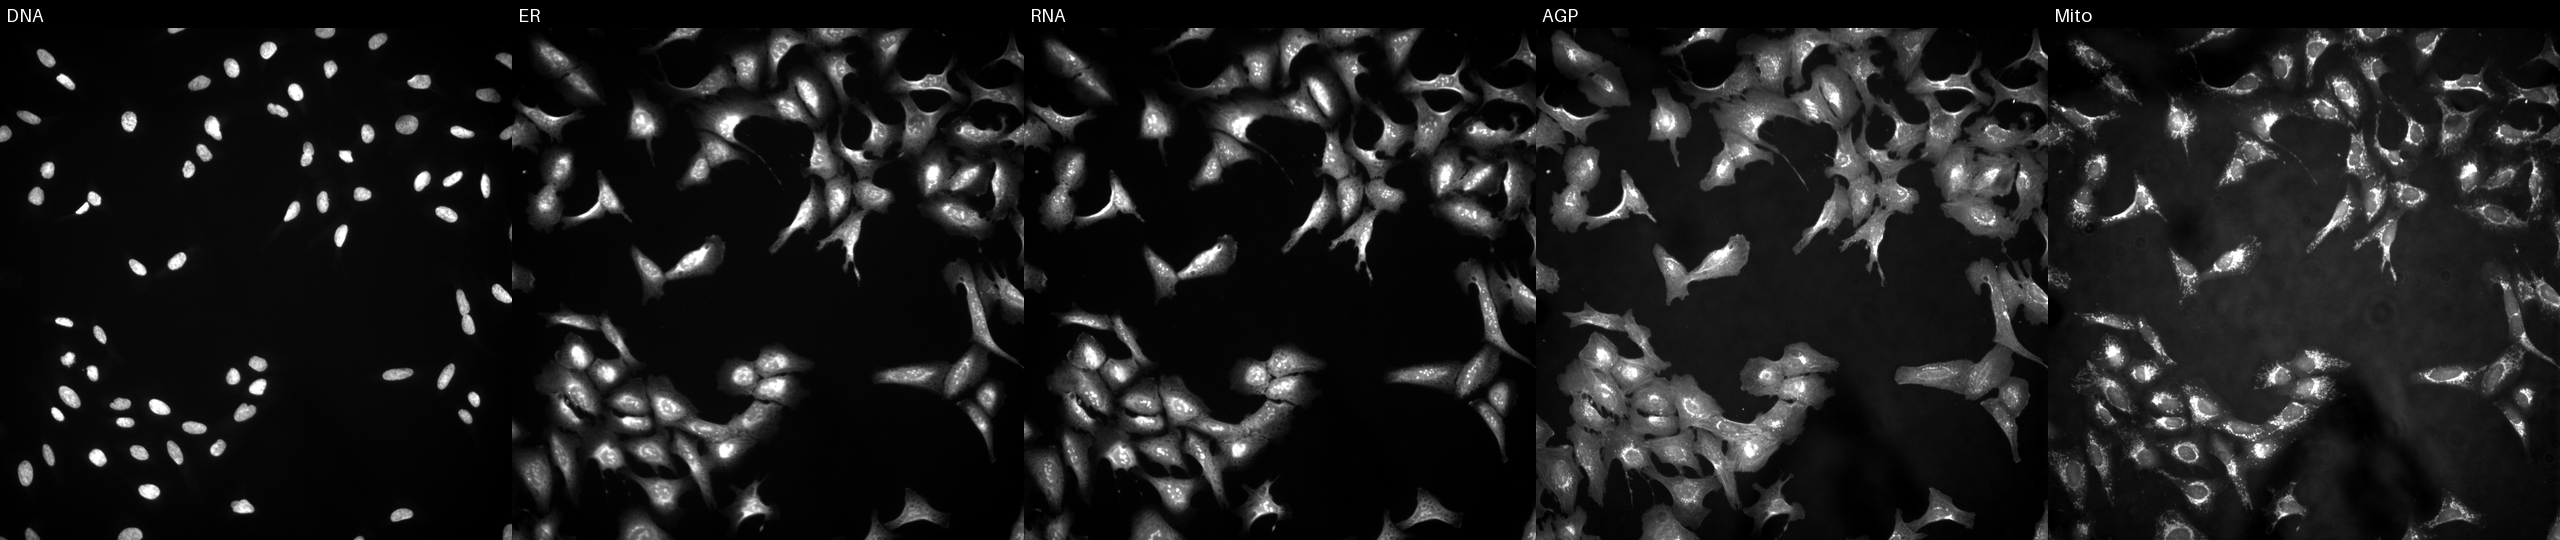
JUMP Cell Painting — ORF plate. U2OS cells overexpressing GBE1 via ORF transduction (JUMP id JCP2022_905856). From left to right: DNA (nuclei); ER (endoplasmic reticulum); RNA (nucleoli and cytoplasmic RNA); AGP (actin cytoskeleton, Golgi, and plasma membrane); Mito (mitochondria).